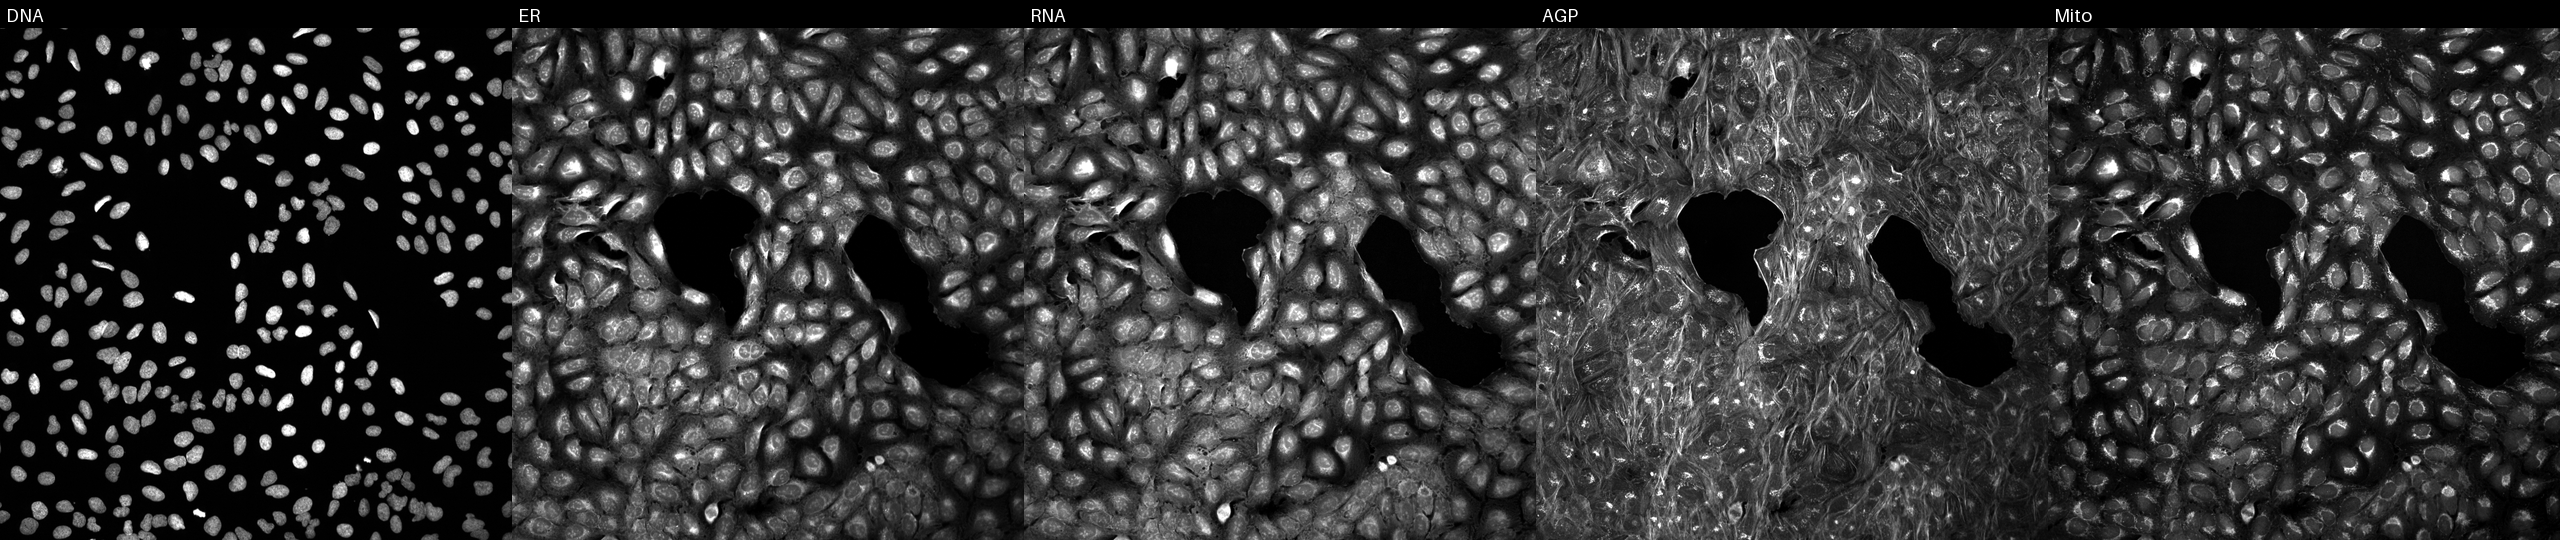
Five-channel Cell Painting image of U2OS cells exposed to a small-molecule compound (InChIKey KAQKFAOMNZTLHT-UHFFFAOYSA-N) (JUMP id JCP2022_043332). Panels show, left to right, DNA (nuclei); ER (endoplasmic reticulum); RNA (nucleoli and cytoplasmic RNA); AGP (actin cytoskeleton, Golgi, and plasma membrane); Mito (mitochondria). Source 5, plate ACPJUM012, well L21.